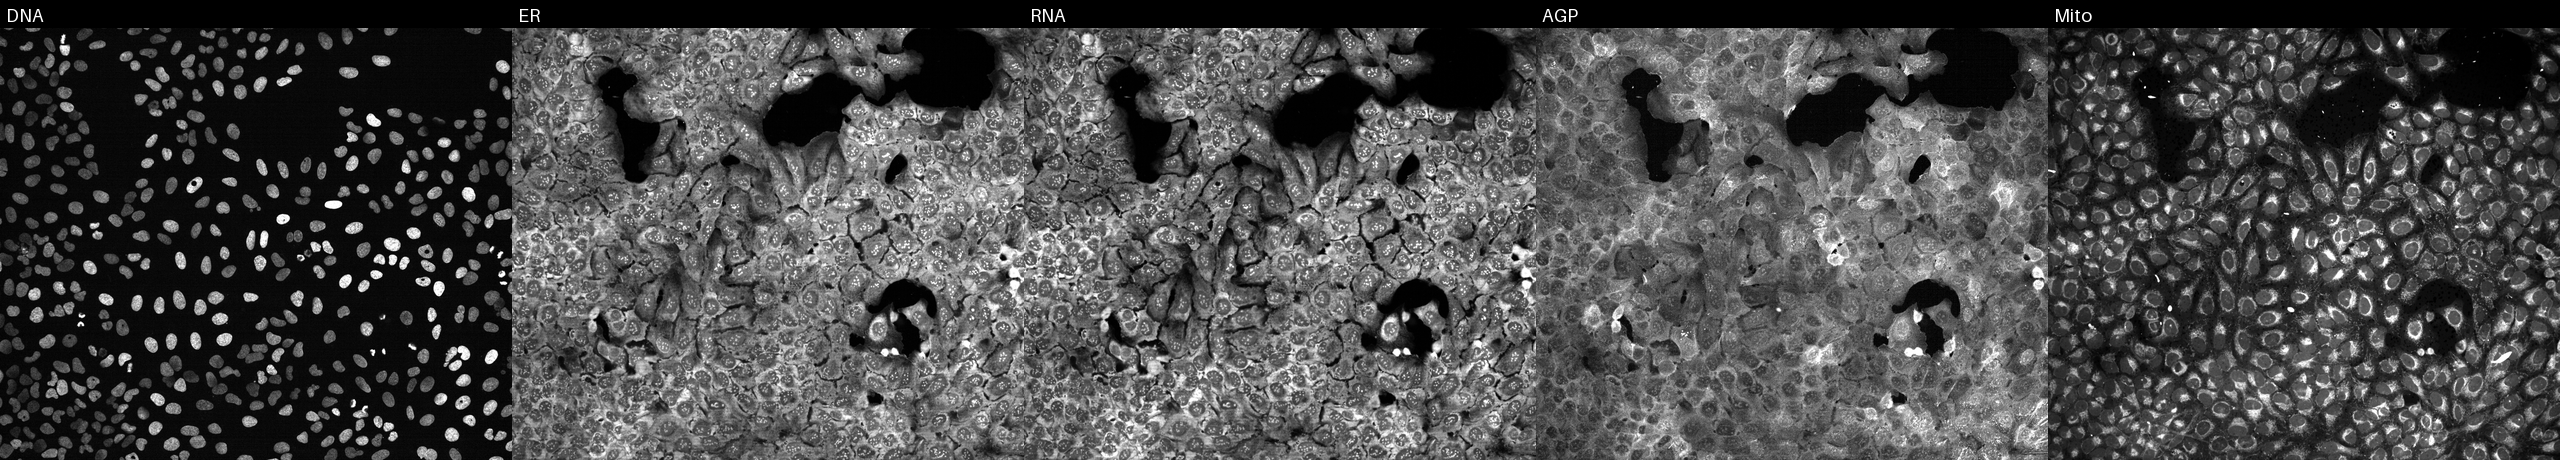
Five-channel Cell Painting image of U2OS cells exposed to DMSO alone as a negative control (JUMP id JCP2022_033924). Channels (left→right): Hoechst 33342, concanavalin A, SYTO 14, phalloidin and WGA, MitoTracker.